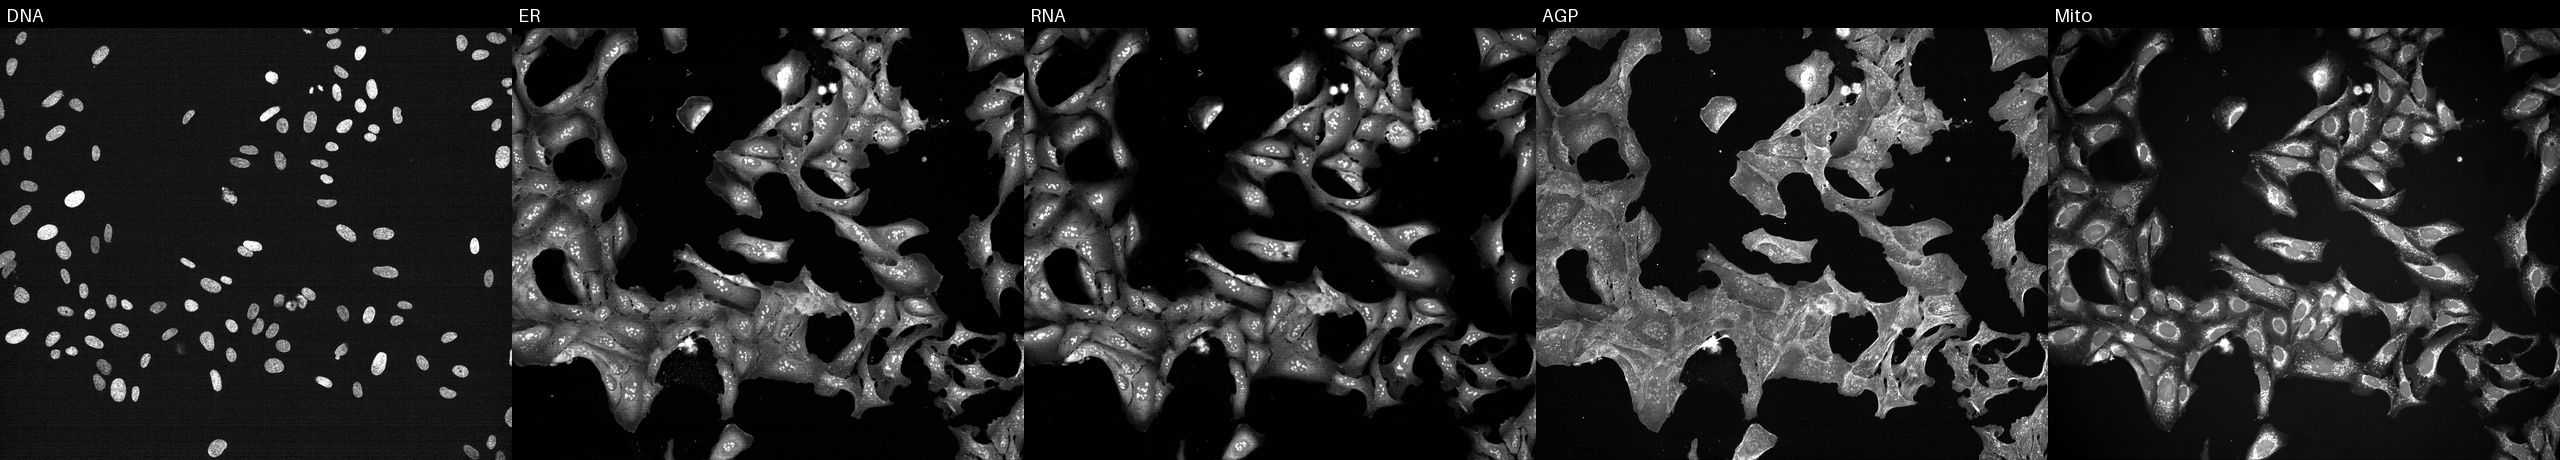
JUMP Cell Painting — TARGET2 plate. U2OS cells exposed to a small-molecule compound (JUMP id JCP2022_080150). From left to right: DNA, ER, RNA, AGP, and Mito. Source 7, plate CP3-SC1-25, well B08.